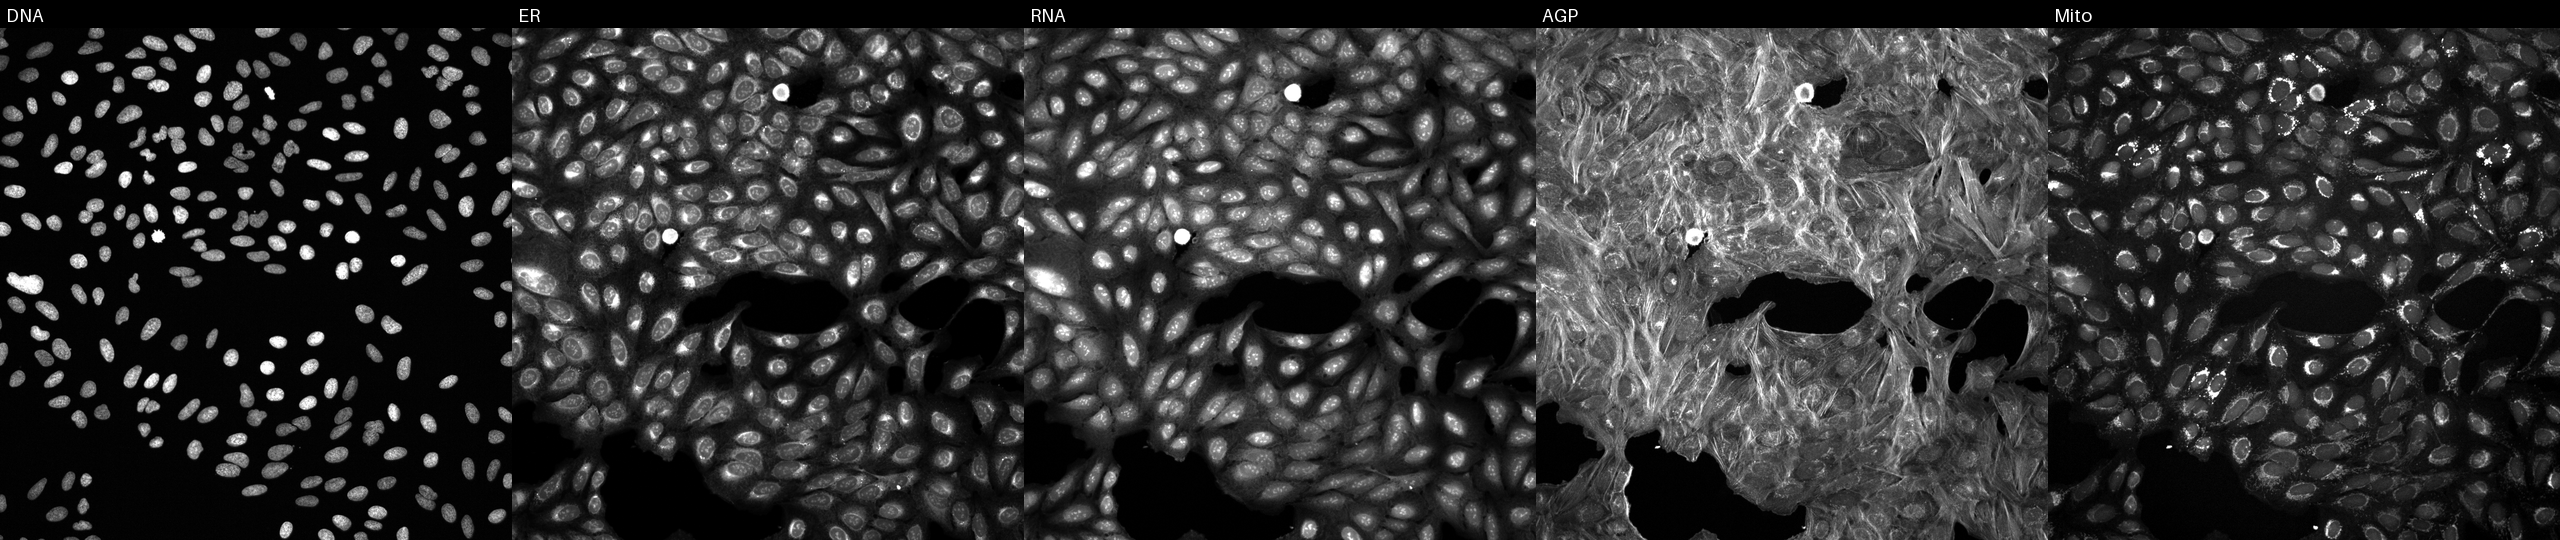
High-content fluorescence microscopy (Cell Painting). Cell line: U2OS. Perturbation: exposed to a small-molecule compound. The five panels, left to right, show DNA (nuclei); ER (endoplasmic reticulum); RNA (nucleoli and cytoplasmic RNA); AGP (actin cytoskeleton, Golgi, and plasma membrane); Mito (mitochondria). Source 6, plate 110000293083, well H22.